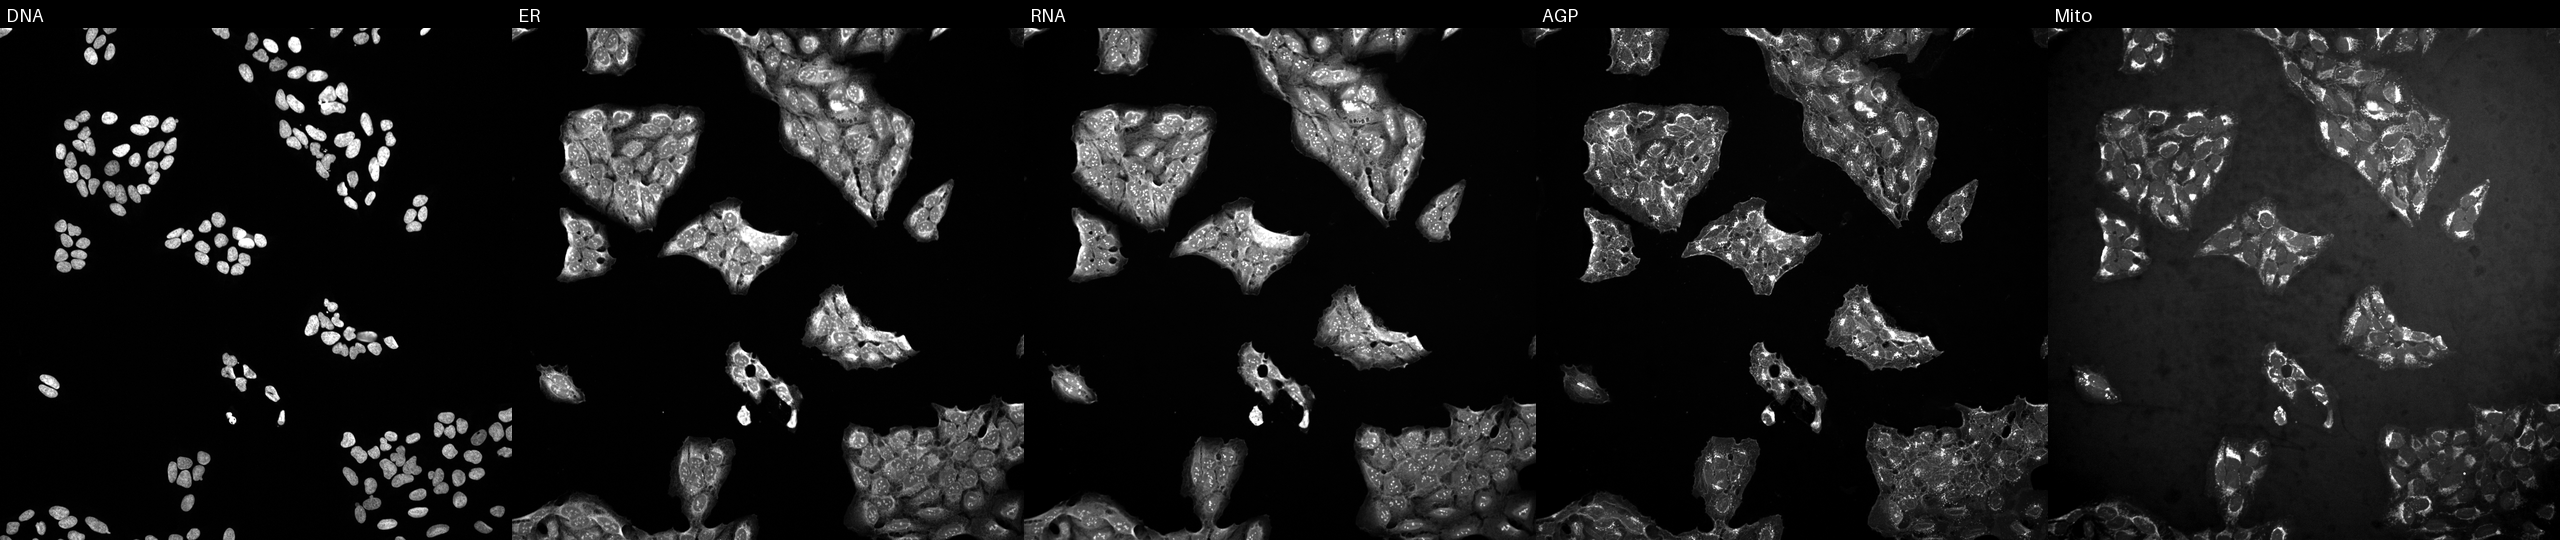
This image strip shows the five Cell Painting channels for a single field of U2OS cells perturbed with a small-molecule compound (InChIKey PBBRWFOVCUAONR-UHFFFAOYSA-N) (JUMP id JCP2022_067432). From left to right: Hoechst 33342, concanavalin A, SYTO 14, phalloidin and WGA, MitoTracker. Source 10, plate Dest210803-153958, well C03.